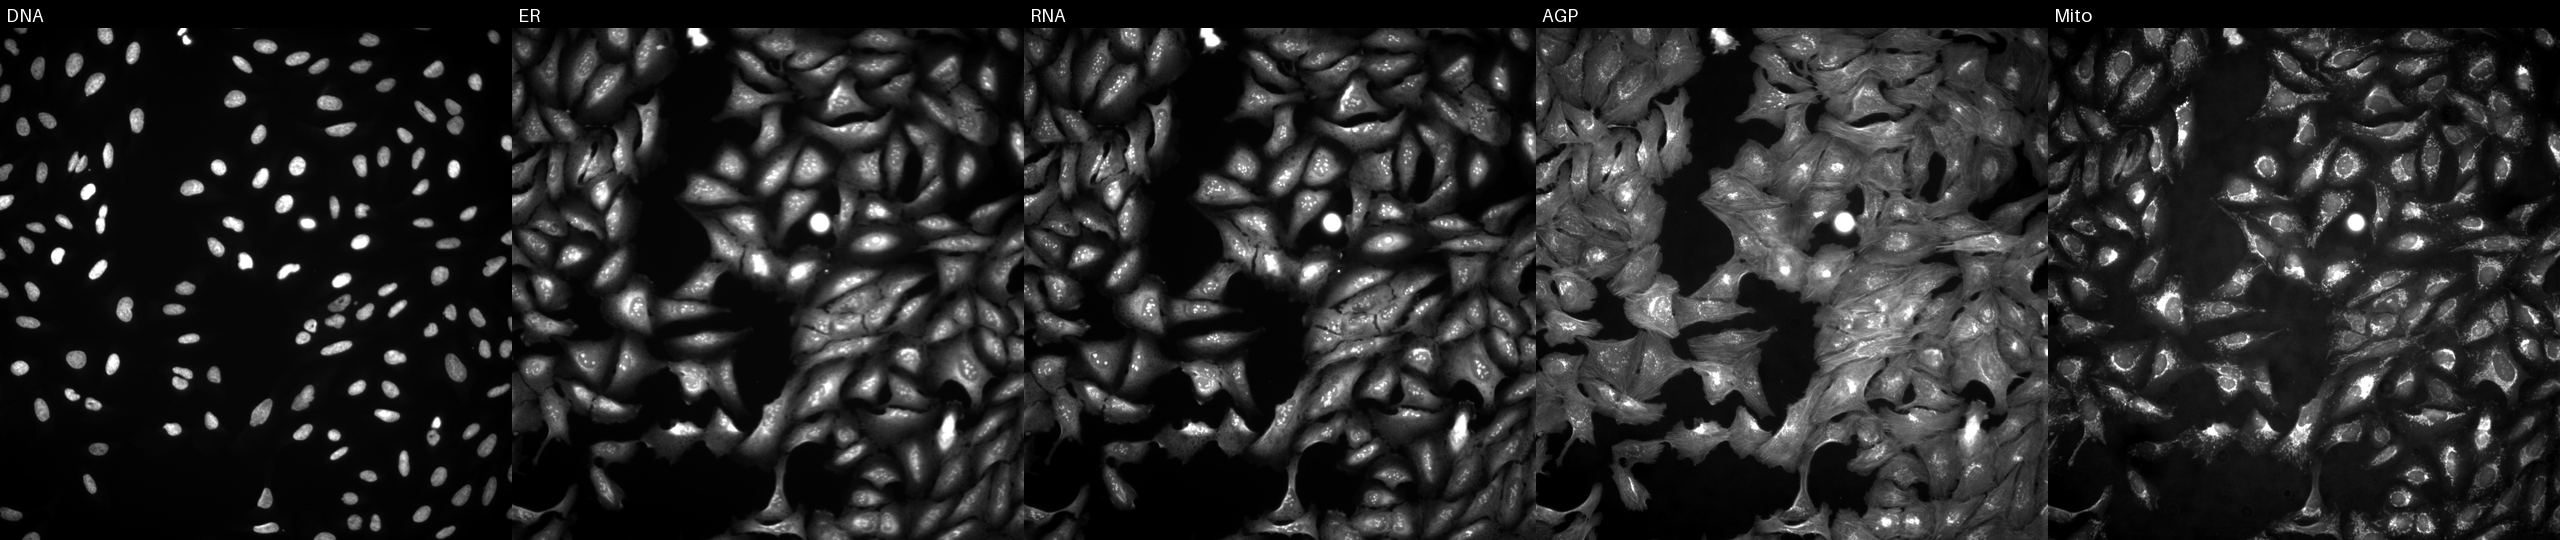
High-content fluorescence microscopy (Cell Painting). Cell line: U2OS. Perturbation: overexpressing XLOC_l2_007488 via ORF transduction (JUMP id JCP2022_912363). From left to right: DNA (nuclei); ER (endoplasmic reticulum); RNA (nucleoli and cytoplasmic RNA); AGP (actin cytoskeleton, Golgi, and plasma membrane); Mito (mitochondria).